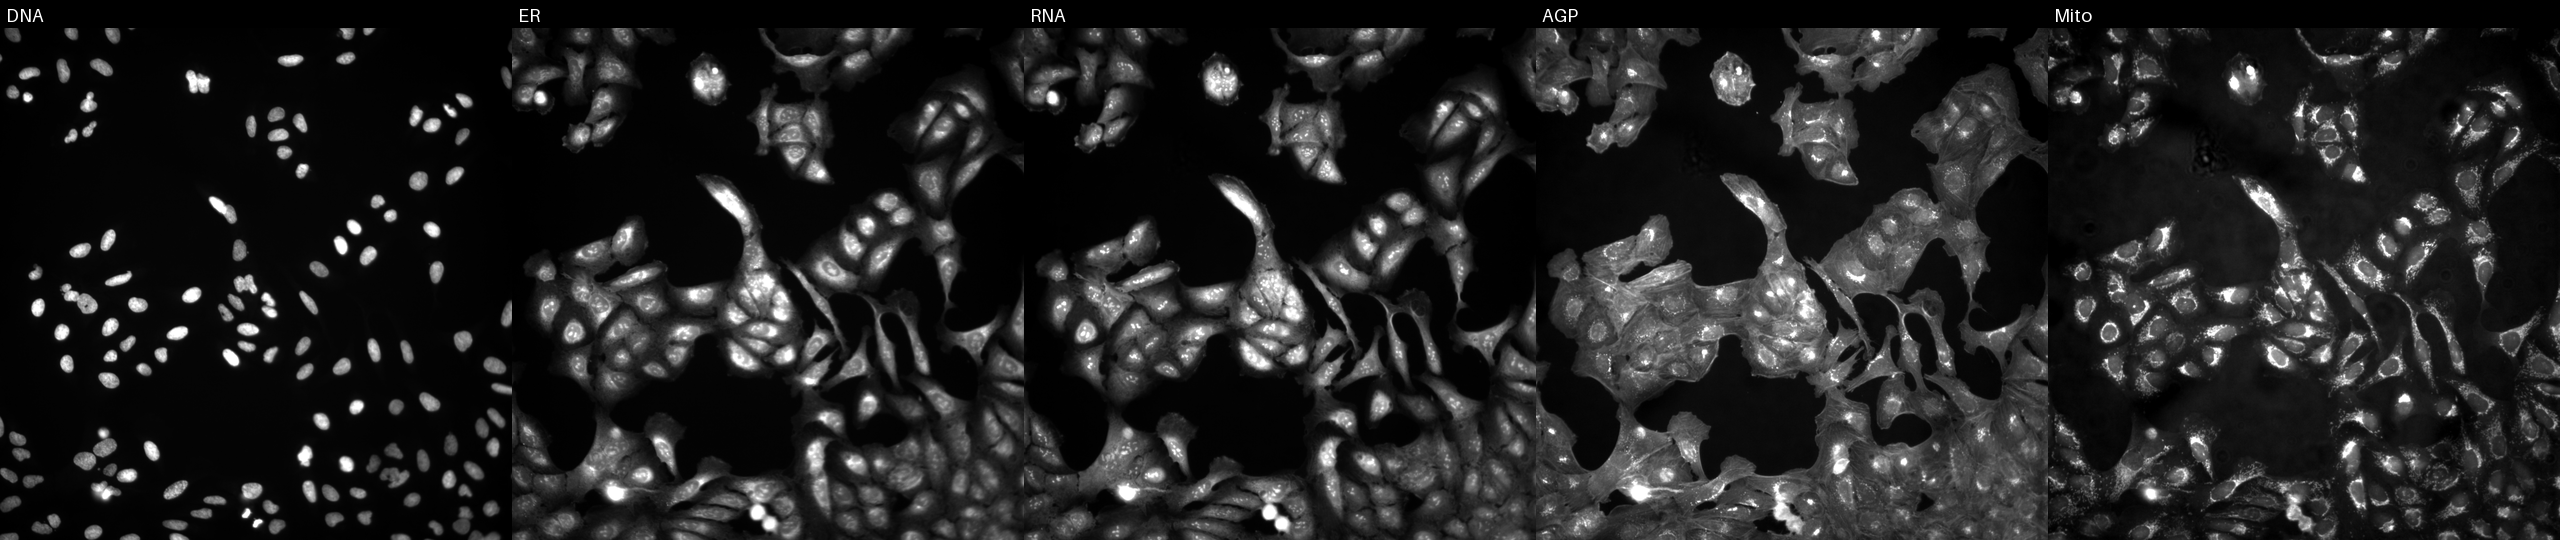
This image strip shows the five Cell Painting channels for a single field of U2OS cells in an empty control well (no perturbation). From left to right: DNA (nuclei); ER (endoplasmic reticulum); RNA (nucleoli and cytoplasmic RNA); AGP (actin cytoskeleton, Golgi, and plasma membrane); Mito (mitochondria). Source 4, plate BR00123946, well A23.